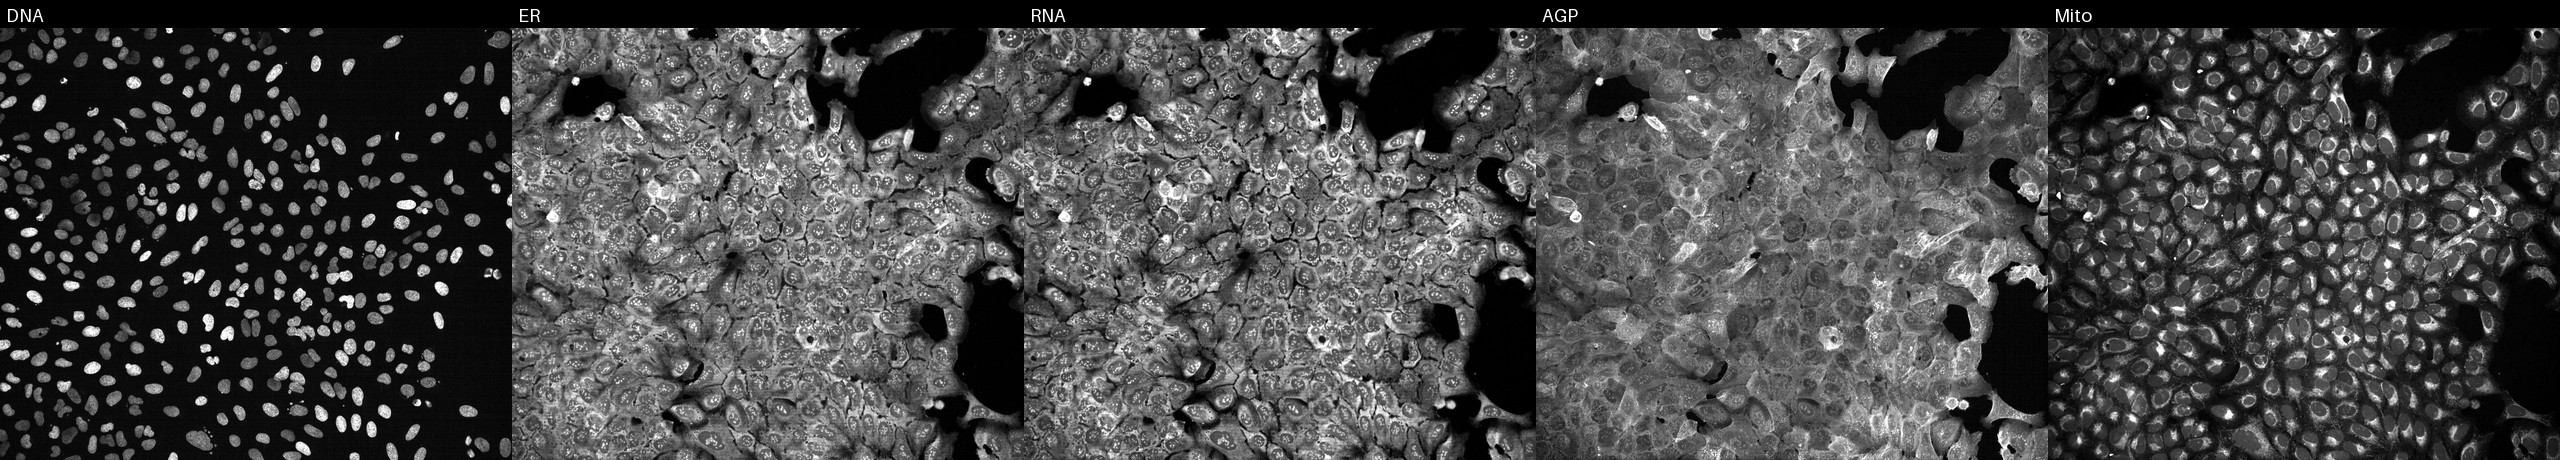
Channels (left→right): DNA (nuclei); ER (endoplasmic reticulum); RNA (nucleoli and cytoplasmic RNA); AGP (actin cytoskeleton, Golgi, and plasma membrane); Mito (mitochondria). U2OS osteosarcoma cells following CRISPR knockout of DDX43. Cell Painting assay, JUMP-CP dataset.